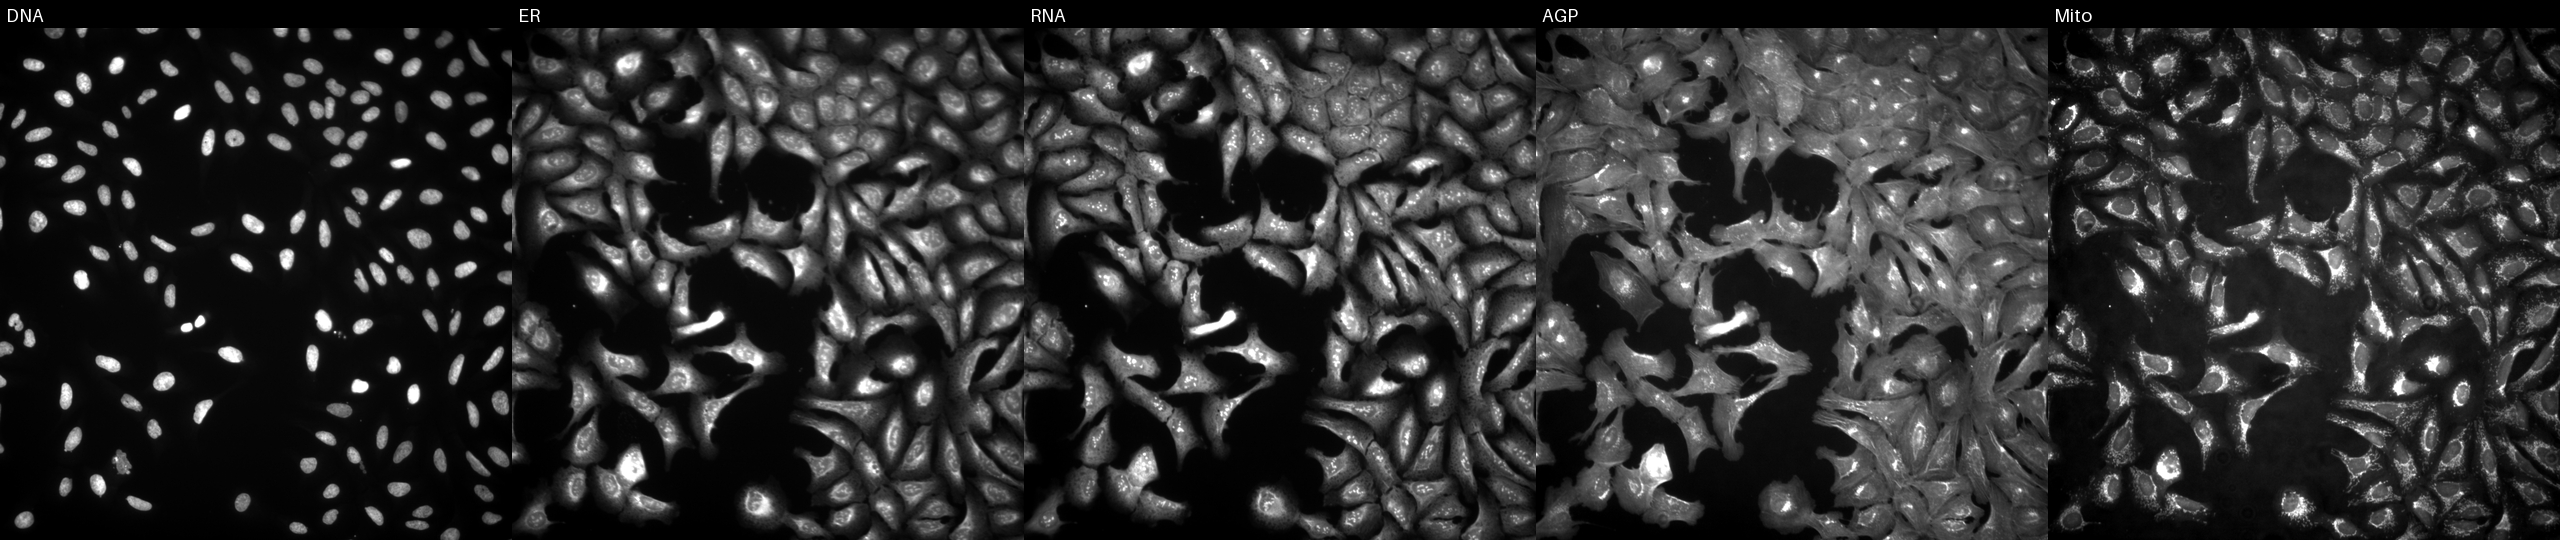
JUMP Cell Painting — ORF plate. U2OS cells with METTL18 overexpressed (ORF) (JUMP id JCP2022_904285). The five panels, left to right, show DNA, ER, RNA, AGP, and Mito. Source 4, plate BR00123509, well C15.